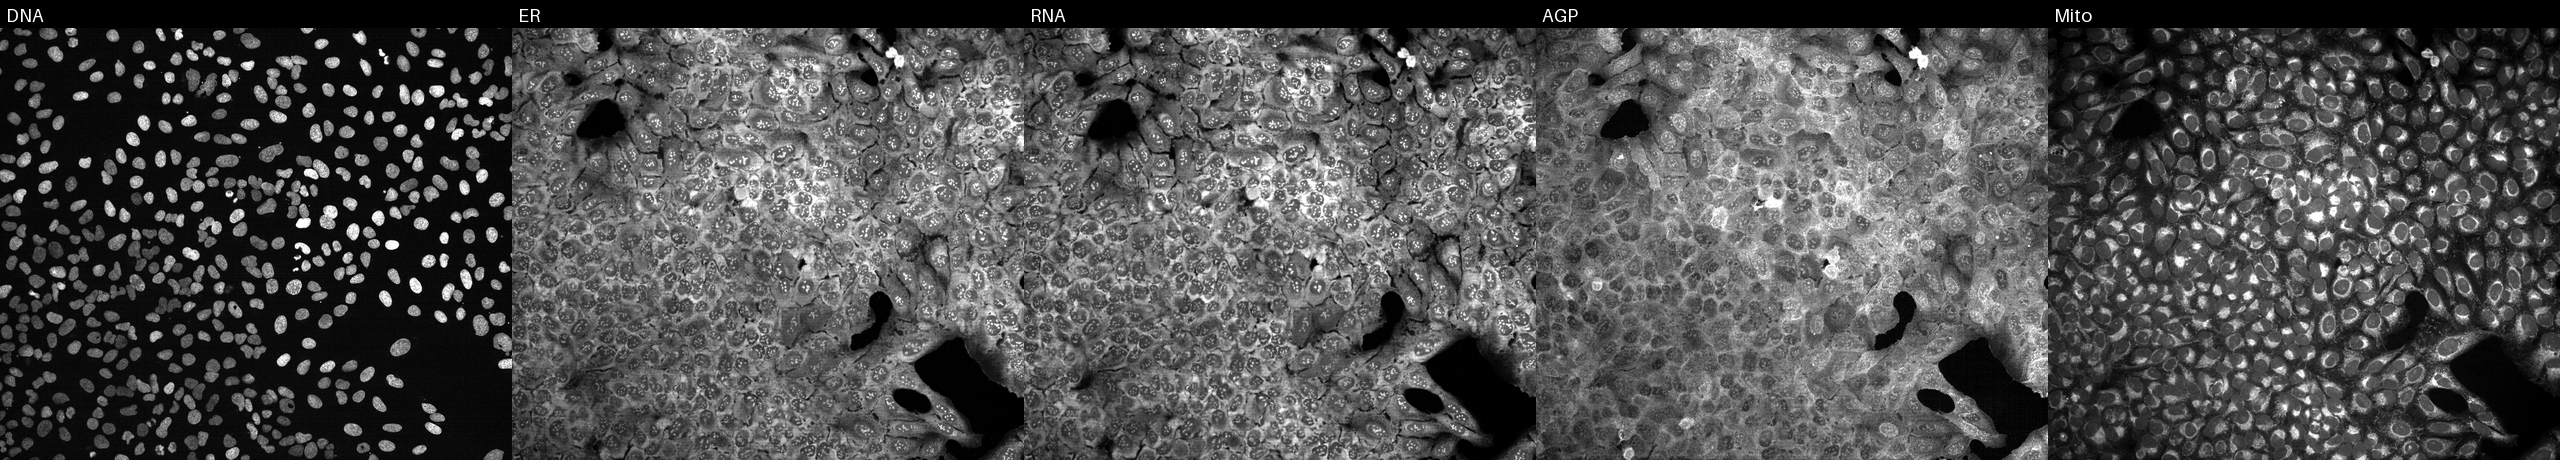
High-content fluorescence microscopy (Cell Painting). Cell line: U2OS. Perturbation: following CRISPR knockout of MGST2. The five panels, left to right, show DNA (nuclei); ER (endoplasmic reticulum); RNA (nucleoli and cytoplasmic RNA); AGP (actin cytoskeleton, Golgi, and plasma membrane); Mito (mitochondria).